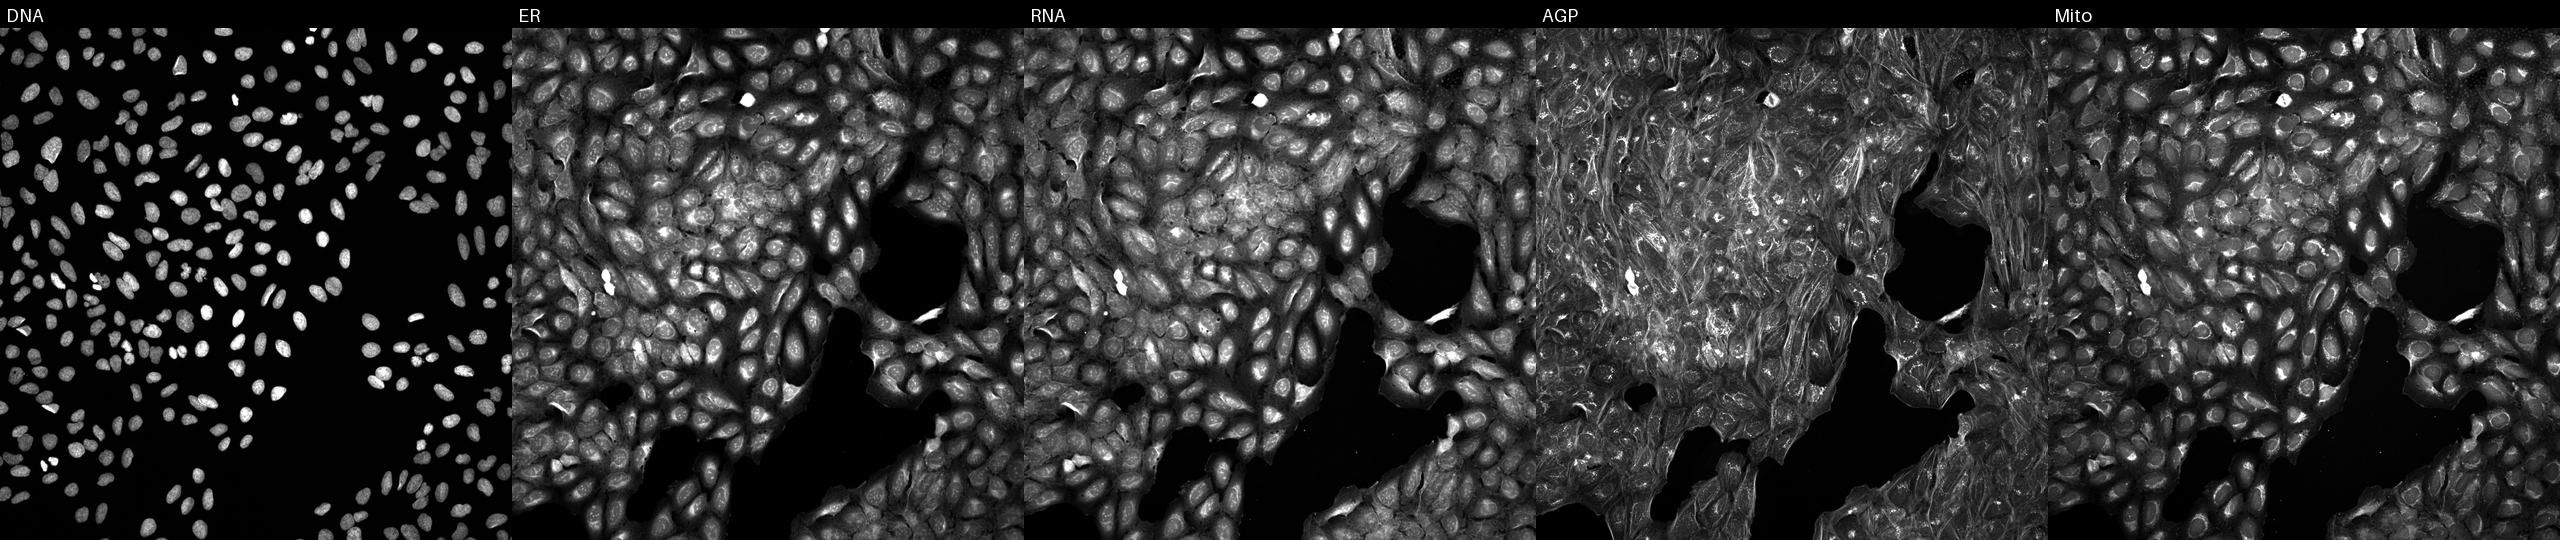
This image strip shows the five Cell Painting channels for a single field of U2OS cells exposed to a small-molecule compound (InChIKey ZGGRBWIIAWBDNZ-UHFFFAOYSA-N). From left to right: DNA, ER, RNA, AGP, and Mito. Source 5, plate APTJUM105, well I14.